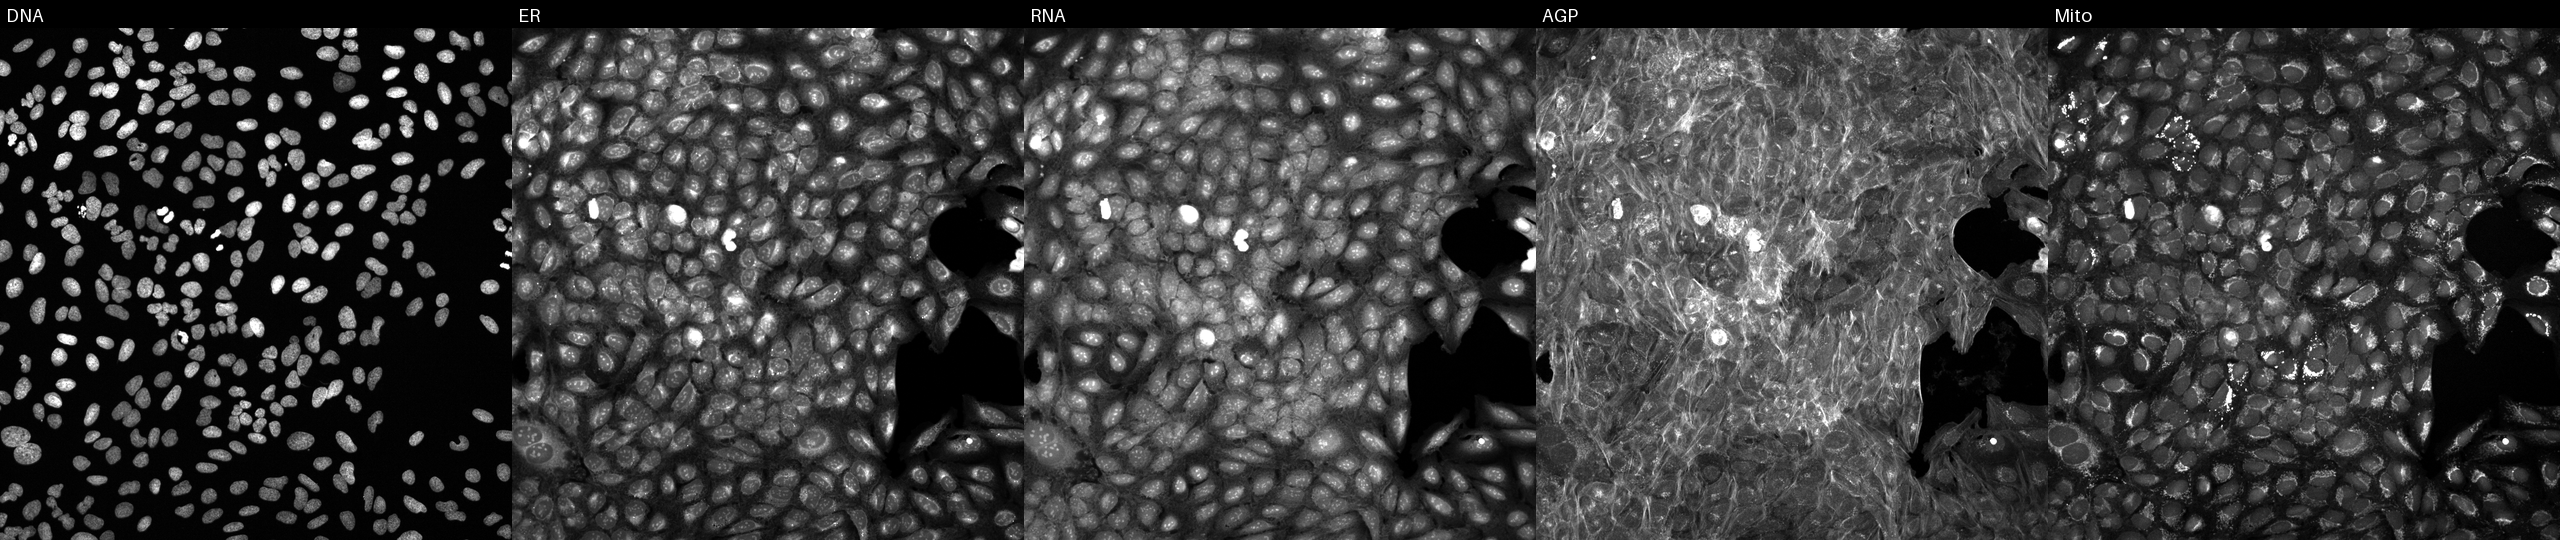
JUMP Cell Painting — TARGET2 plate. U2OS cells exposed to DMSO alone as a negative control (JUMP id JCP2022_033924). The five panels, left to right, show DNA, ER, RNA, AGP, and Mito. Source 6, plate 110000294901, well B12.